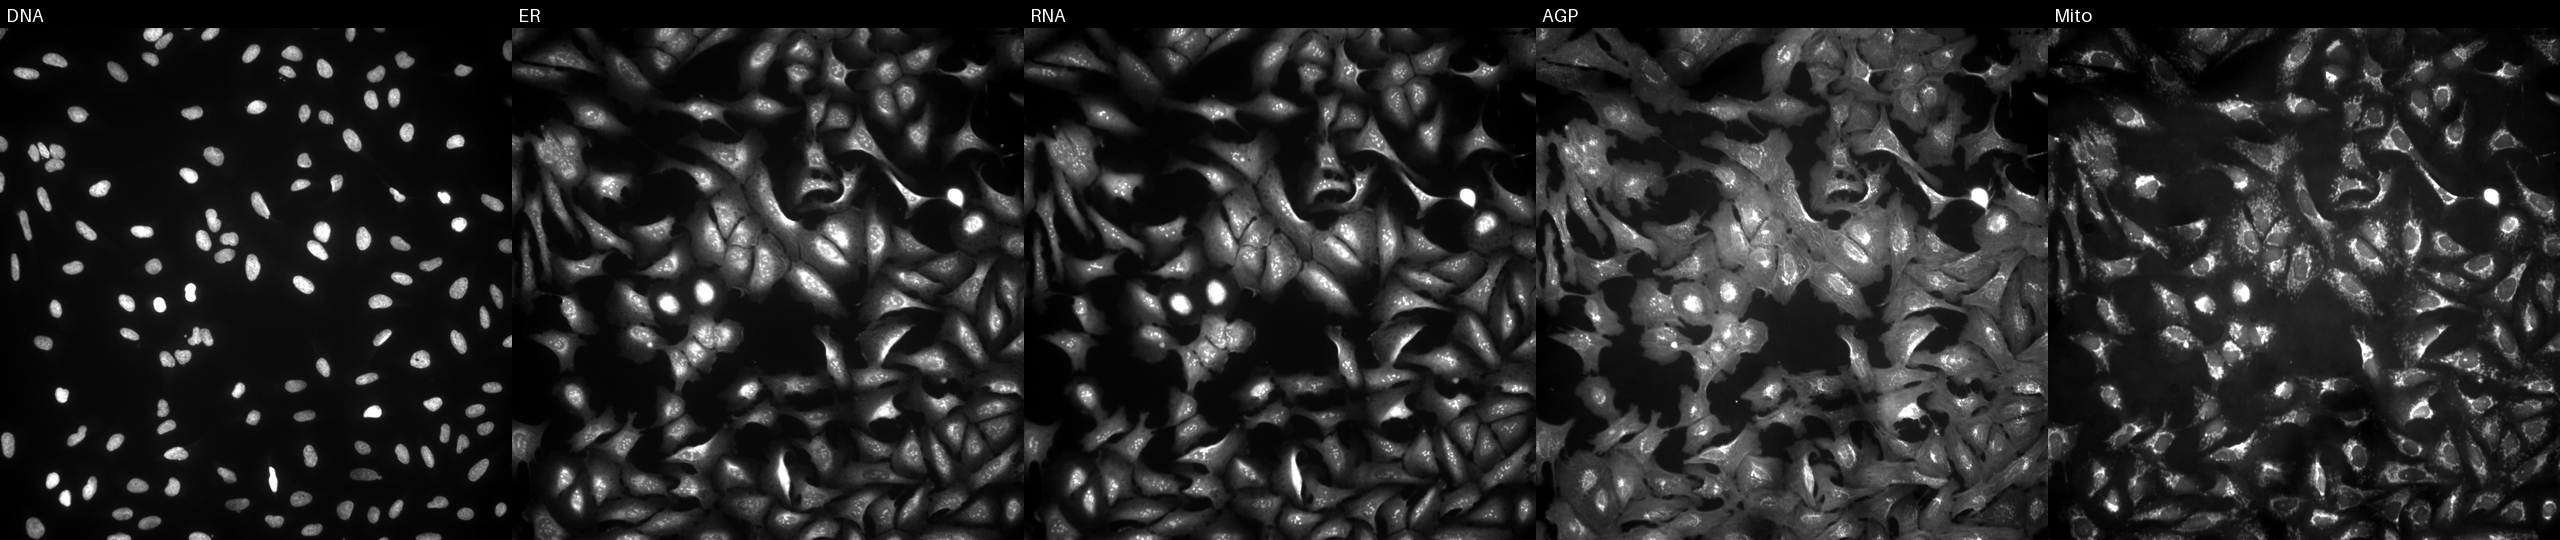
JUMP Cell Painting — ORF plate. U2OS cells with COQ6 overexpressed (ORF) (JUMP id JCP2022_914796). From left to right: Hoechst 33342, concanavalin A, SYTO 14, phalloidin and WGA, MitoTracker. Source 4, plate BR00123506, well G01.